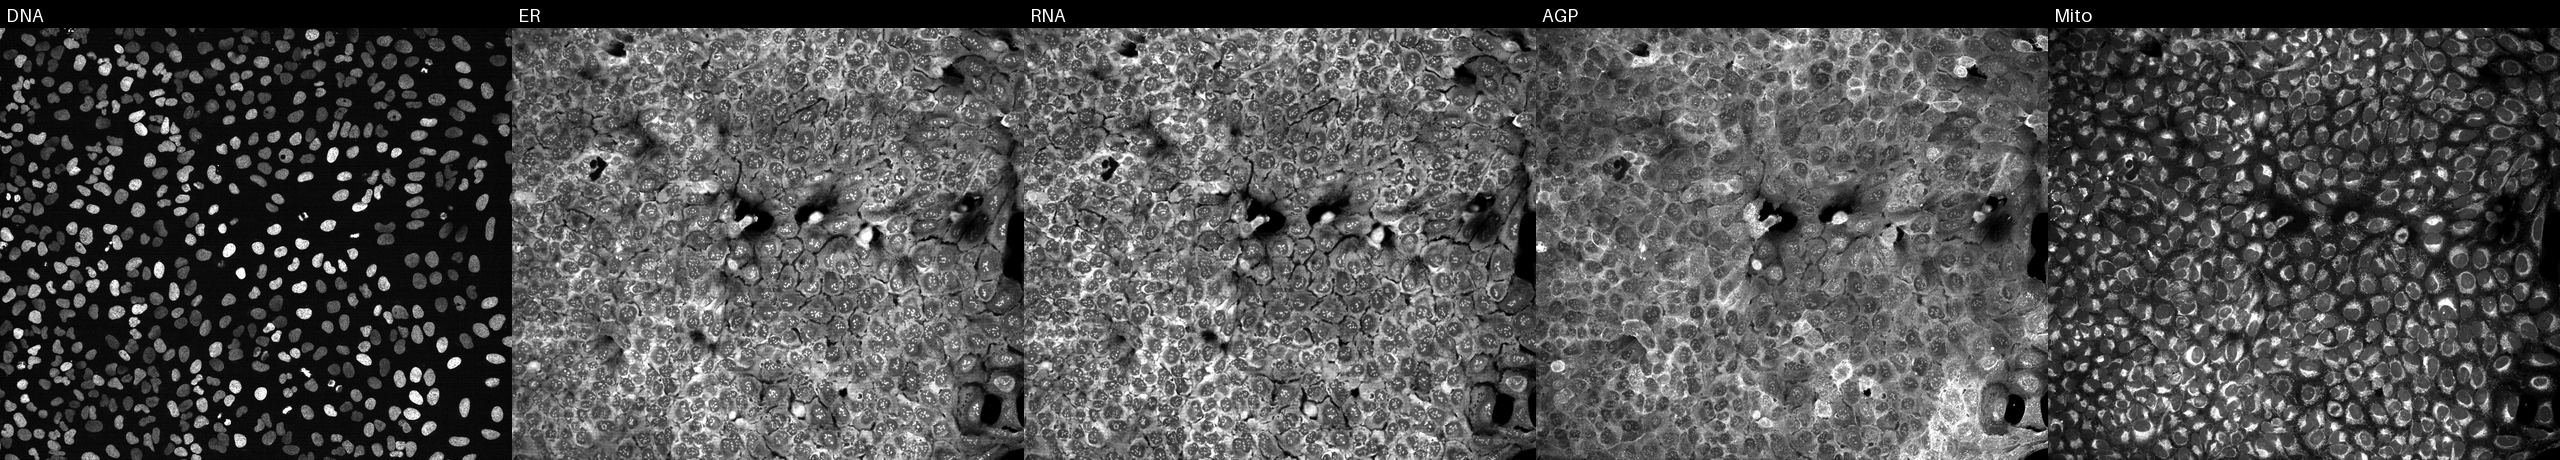
Channels (left→right): DNA, ER, RNA, AGP, and Mito. U2OS osteosarcoma cells with no CRISPR guide (negative control). Cell Painting assay, JUMP-CP dataset.